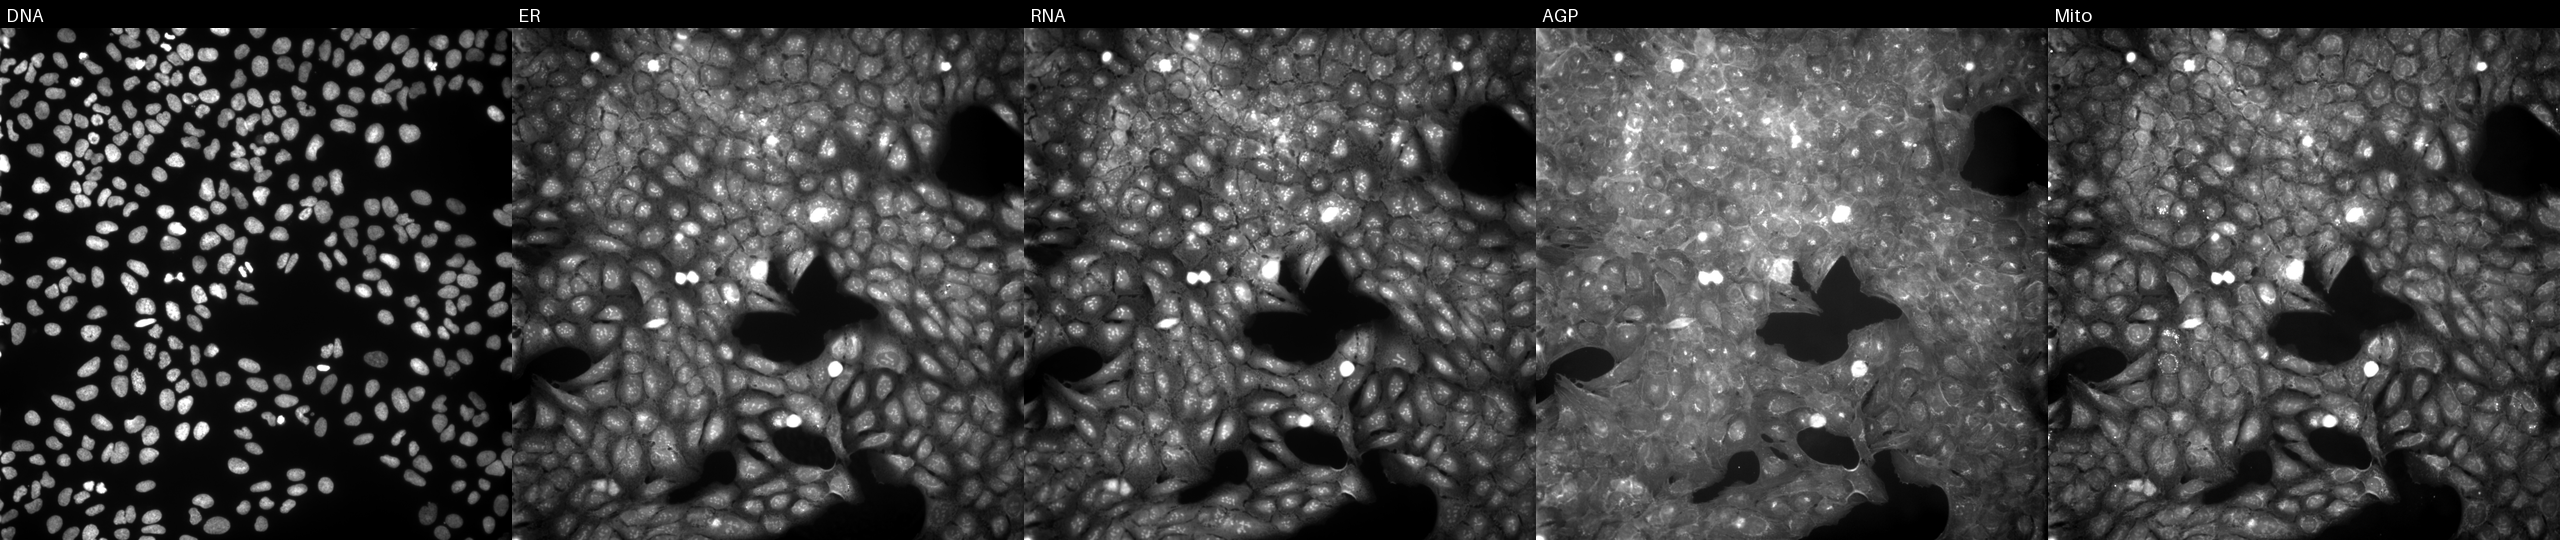
From left to right: Hoechst 33342, concanavalin A, SYTO 14, phalloidin and WGA, MitoTracker. U2OS osteosarcoma cells treated with a small-molecule compound [SMILES: CCOC(=O)c1c(C)n(Cc2ccccc2)c2ccc(OCC(O)Cn3nc(C)cc3C)cc12] (JUMP id JCP2022_009333). Cell Painting assay, JUMP-CP dataset.